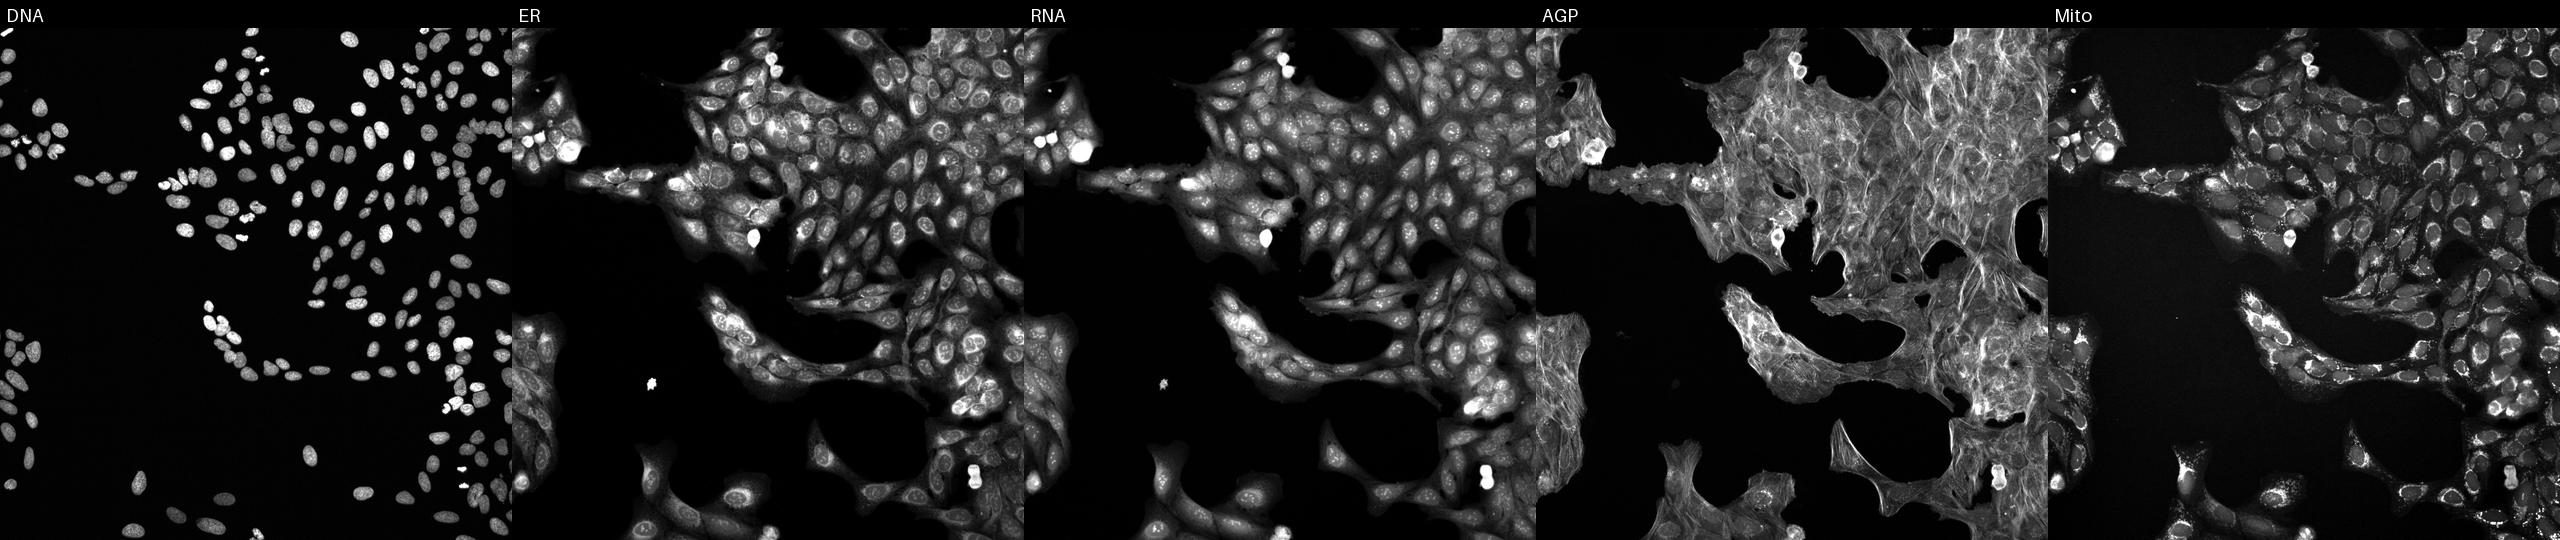
U2OS cells, Cell Painting assay, treated with LY2109761 (positive-control compound). Channels (left→right): Hoechst 33342, concanavalin A, SYTO 14, phalloidin and WGA, MitoTracker. Each panel is percentile-stretched 16-bit fluorescence. Source 6, plate 110000293083, well E01.